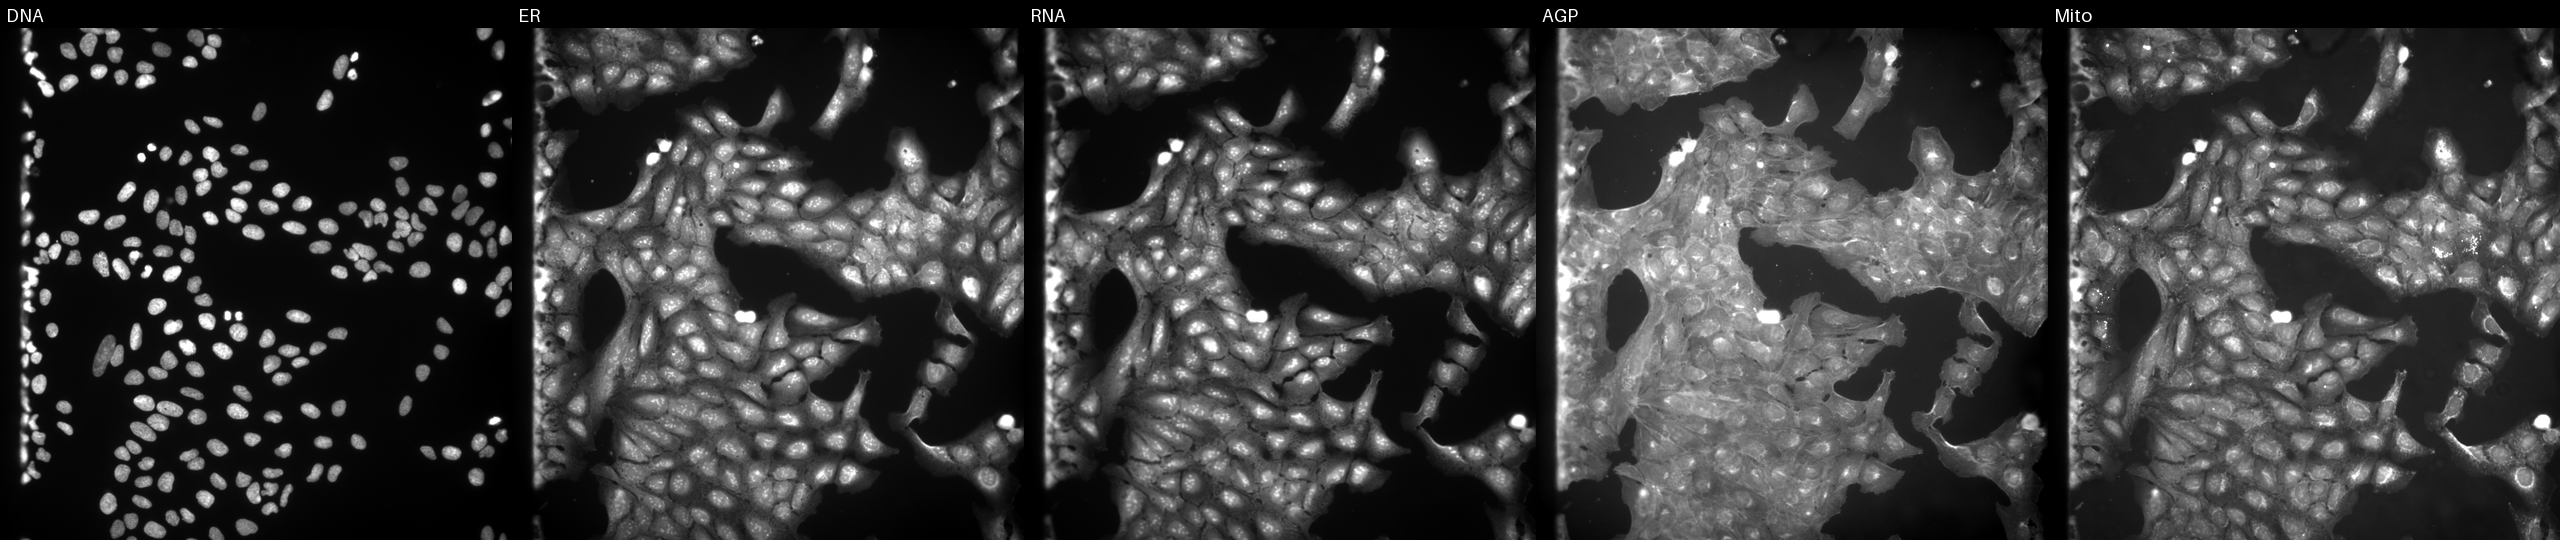
Five-channel Cell Painting image of U2OS cells exposed to a small-molecule compound (InChIKey SQWRRIBOMCTTSQ-UHFFFAOYSA-N) [SMILES: O=C(CSc1nnc(-c2ccco2)c(-c2ccco2)n1)Nc1ccc(Br)cc1]. Channels (left→right): Hoechst 33342, concanavalin A, SYTO 14, phalloidin and WGA, MitoTracker.